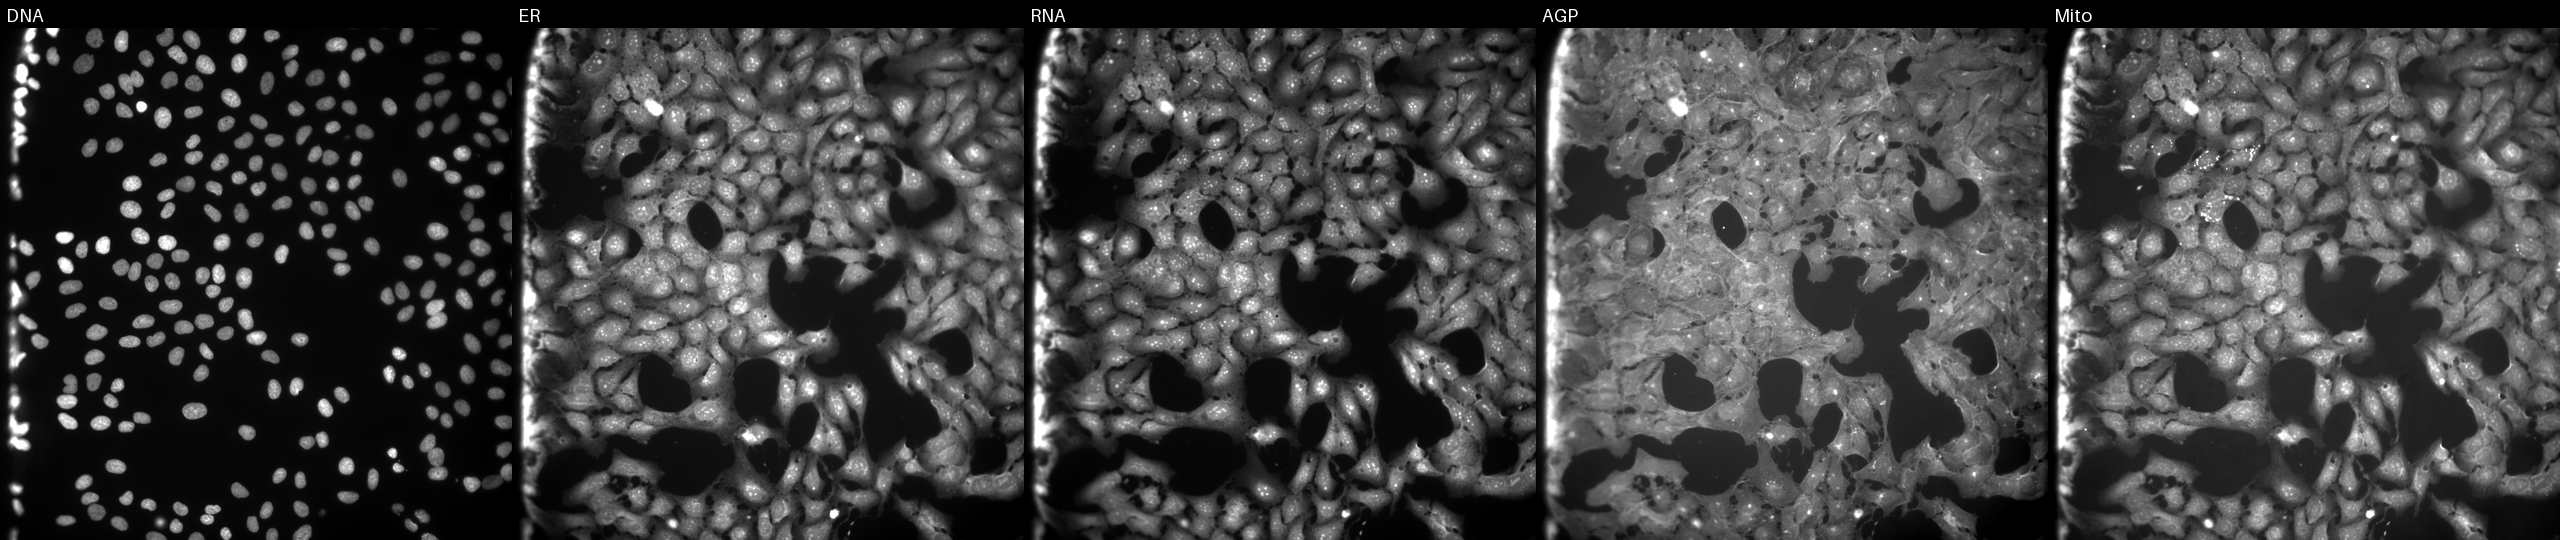
High-content fluorescence microscopy (Cell Painting). Cell line: U2OS. Perturbation: treated with FK-866 (positive-control compound) (JUMP id JCP2022_046054). The five panels, left to right, show DNA (nuclei); ER (endoplasmic reticulum); RNA (nucleoli and cytoplasmic RNA); AGP (actin cytoskeleton, Golgi, and plasma membrane); Mito (mitochondria).